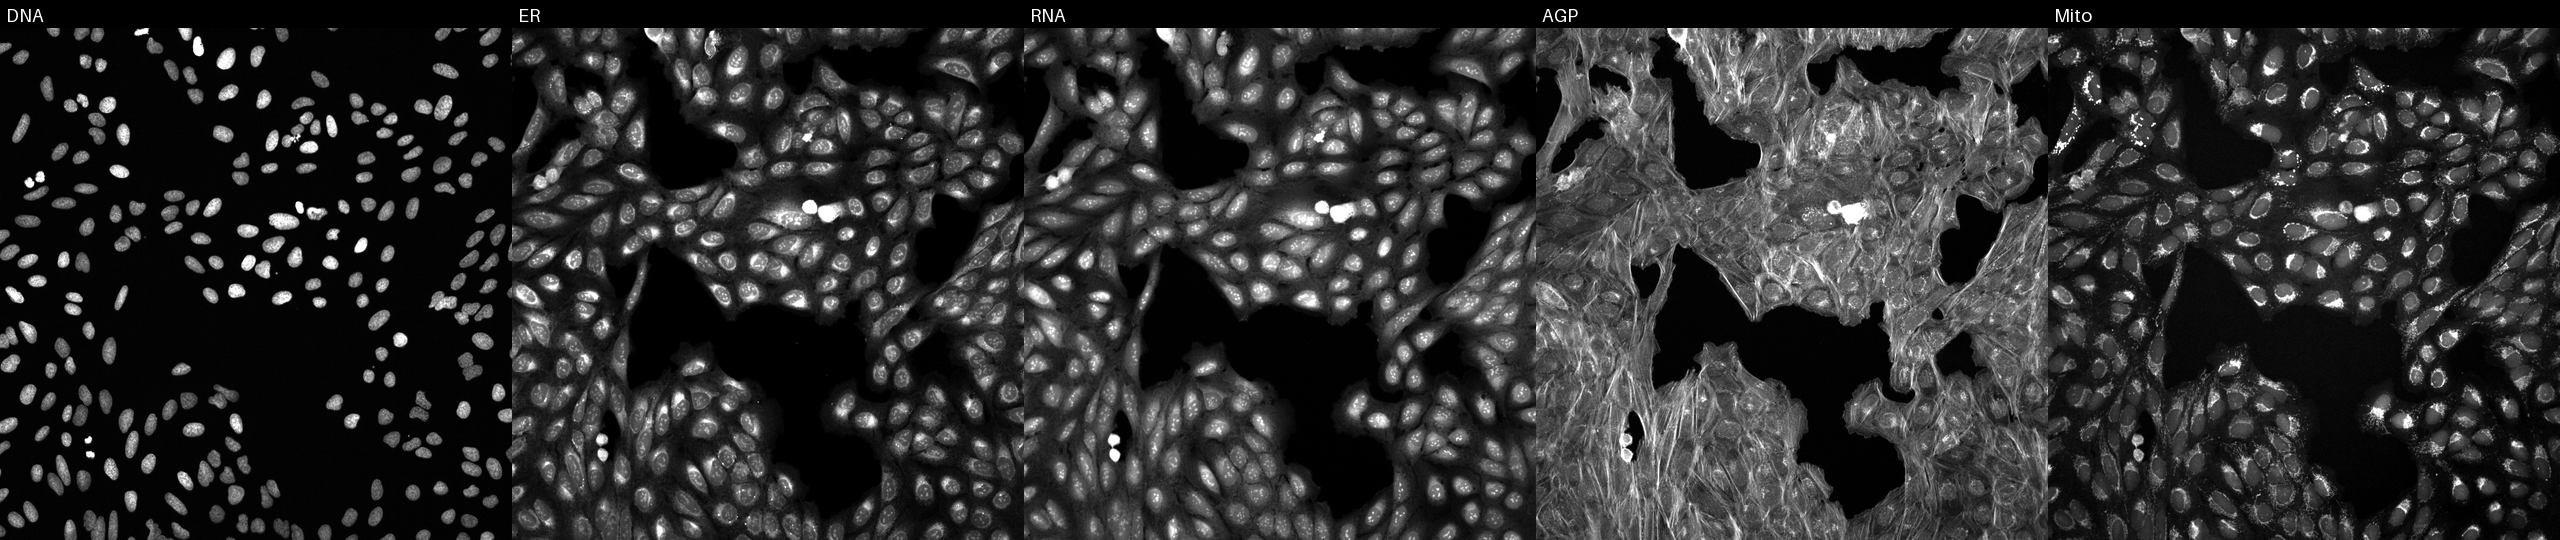
JUMP Cell Painting — COMPOUND plate. U2OS cells exposed to a small-molecule compound (InChIKey ZOFGWJGPYPTOPL-UHFFFAOYSA-N) (JUMP id JCP2022_114597). Channels (left→right): DNA, ER, RNA, AGP, and Mito.